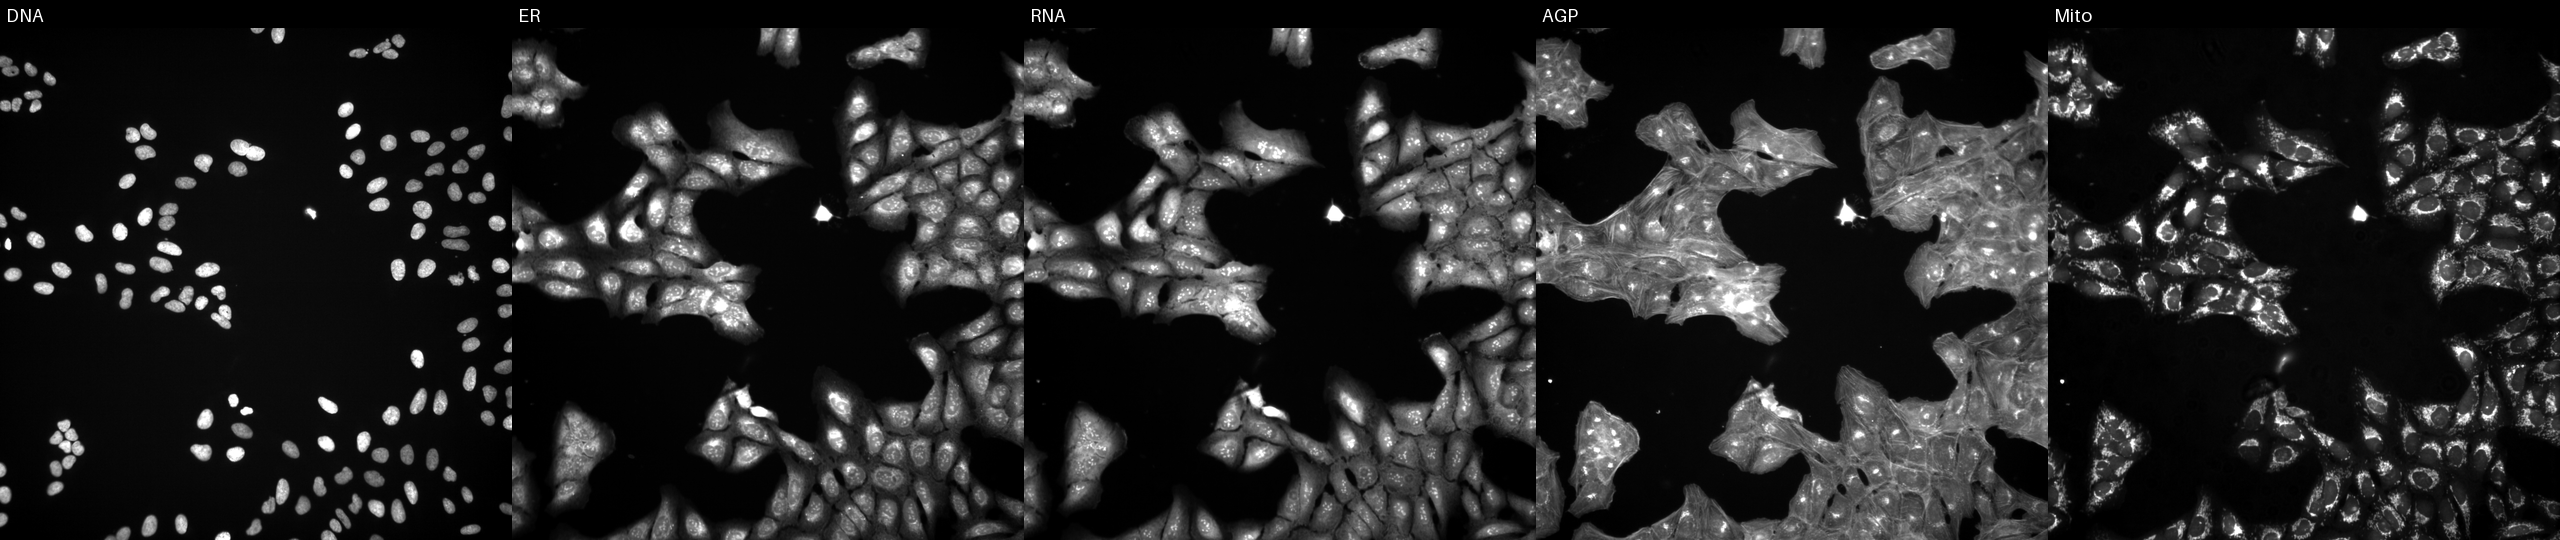
U2OS cells, Cell Painting assay, exposed to a small-molecule compound (InChIKey QESQGTFWEQMCMH-UHFFFAOYSA-N) (JUMP id JCP2022_072945). Channels (left→right): DNA, ER, RNA, AGP, and Mito. Each panel is percentile-stretched 16-bit fluorescence. Source 3, plate JCPQC051, well K21.